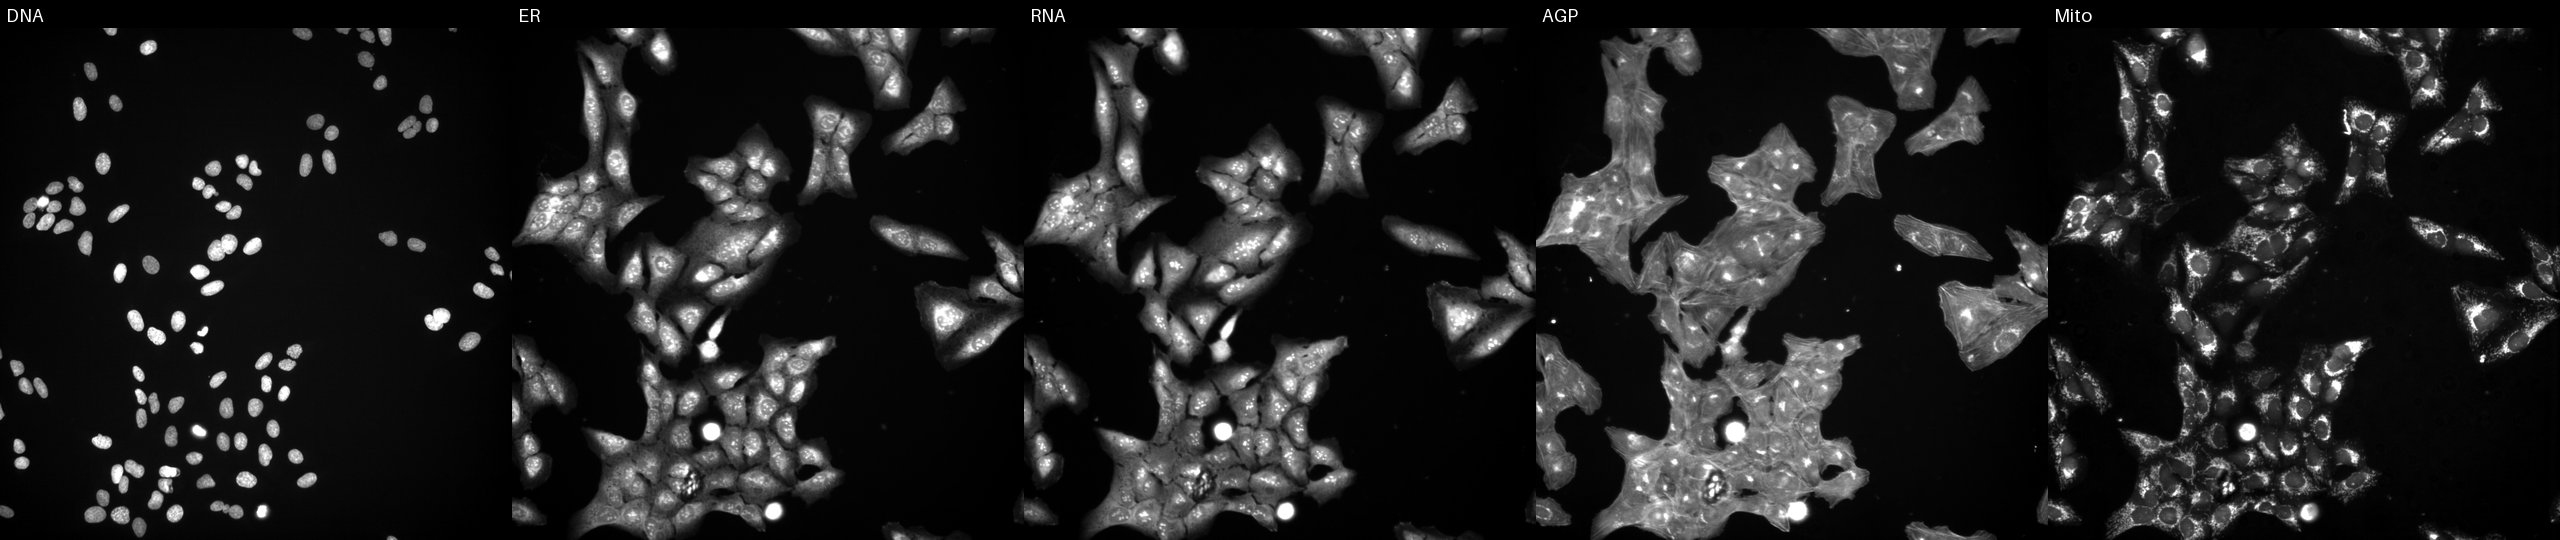
U2OS cells, Cell Painting assay, treated with TC-S-7004 (positive-control compound) (JUMP id JCP2022_012818). Channels (left→right): Hoechst 33342, concanavalin A, SYTO 14, phalloidin and WGA, MitoTracker. Each panel is percentile-stretched 16-bit fluorescence. Source 3, plate JCPQC051, well K12.